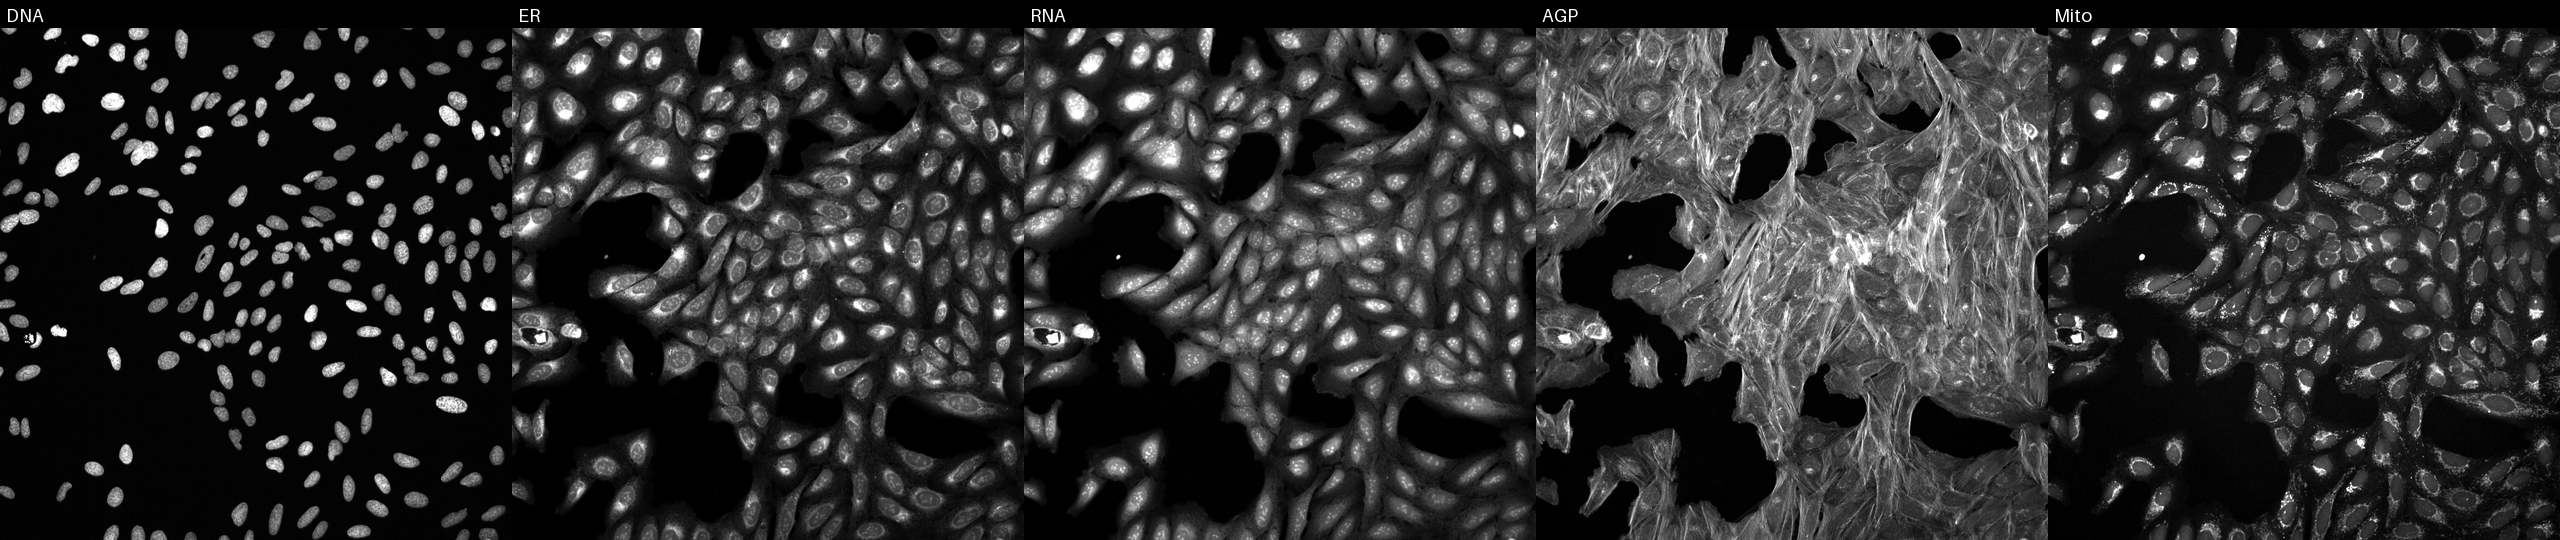
This image strip shows the five Cell Painting channels for a single field of U2OS cells perturbed with a small-molecule compound [SMILES: O=C1NC(=O)c2cc(Nc3ccc(F)cc3)c(Nc3ccc(F)cc3)cc21] (JUMP id JCP2022_079715). The five panels, left to right, show Hoechst 33342, concanavalin A, SYTO 14, phalloidin and WGA, MitoTracker.